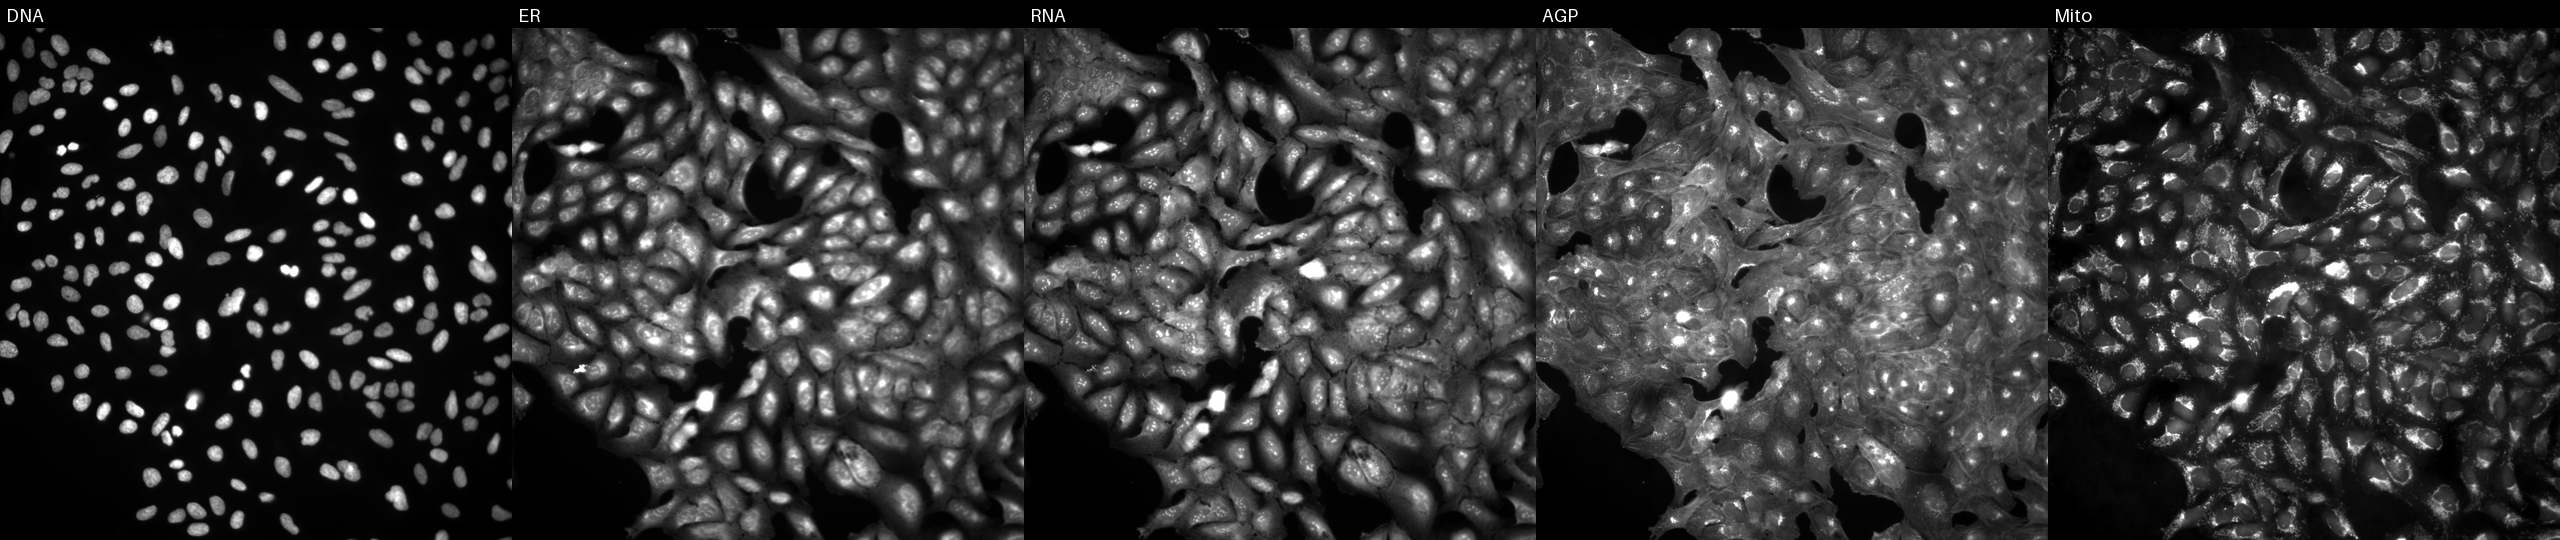
From left to right: Hoechst 33342, concanavalin A, SYTO 14, phalloidin and WGA, MitoTracker. U2OS osteosarcoma cells untreated (empty-well control) (JUMP id JCP2022_999999). Cell Painting assay, JUMP-CP dataset.